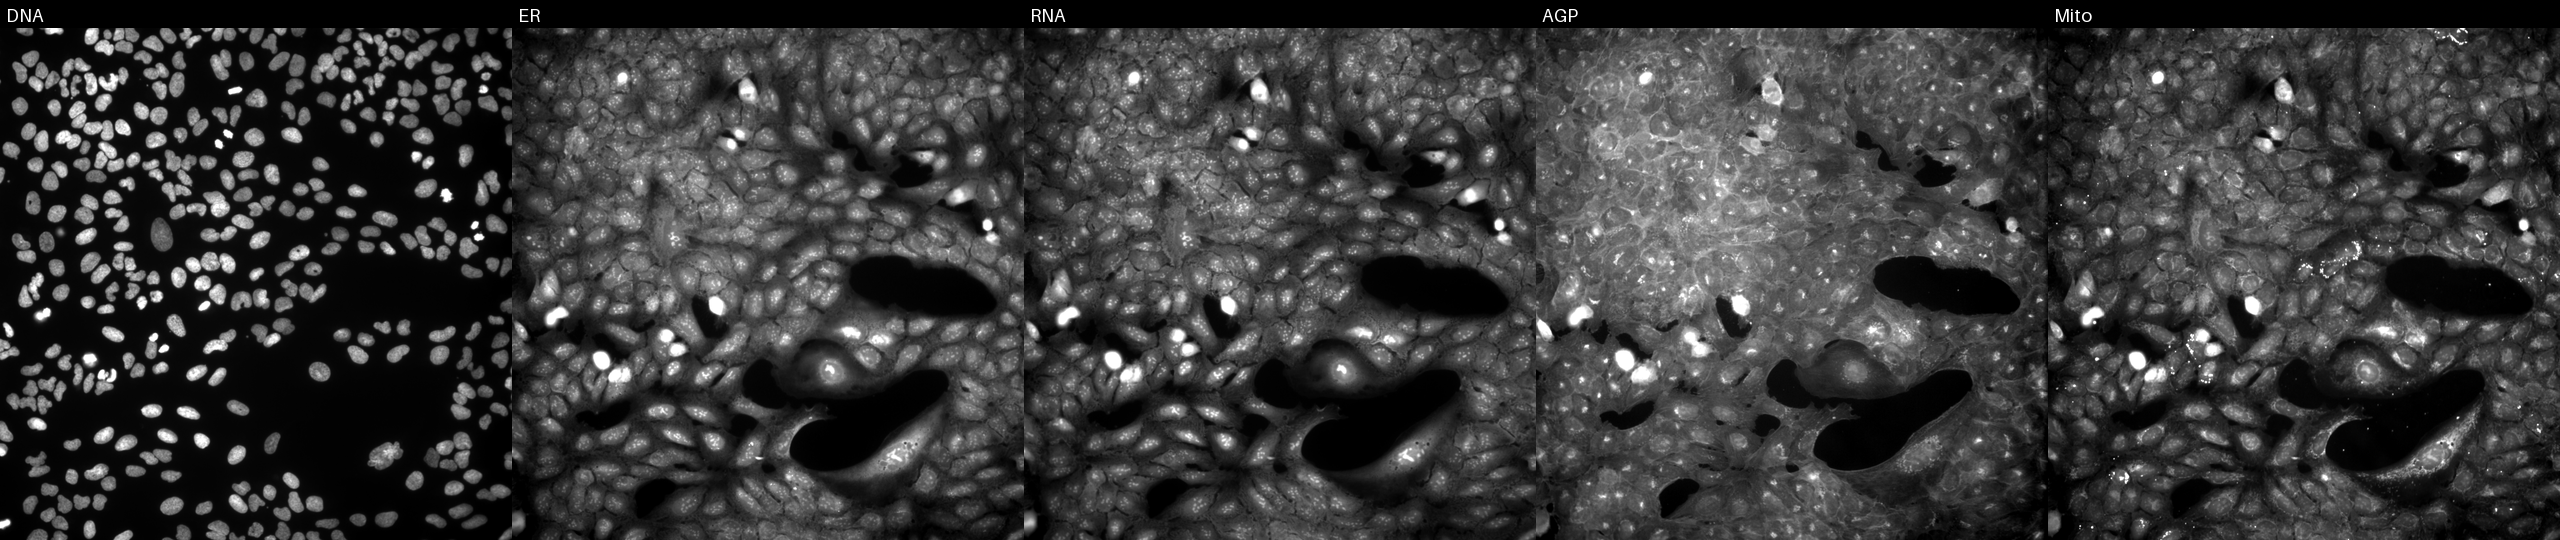
From left to right: Hoechst 33342, concanavalin A, SYTO 14, phalloidin and WGA, MitoTracker. U2OS osteosarcoma cells exposed to DMSO alone as a negative control (JUMP id JCP2022_033924). Cell Painting assay, JUMP-CP dataset. Source 9, plate GR00003382, well M26.